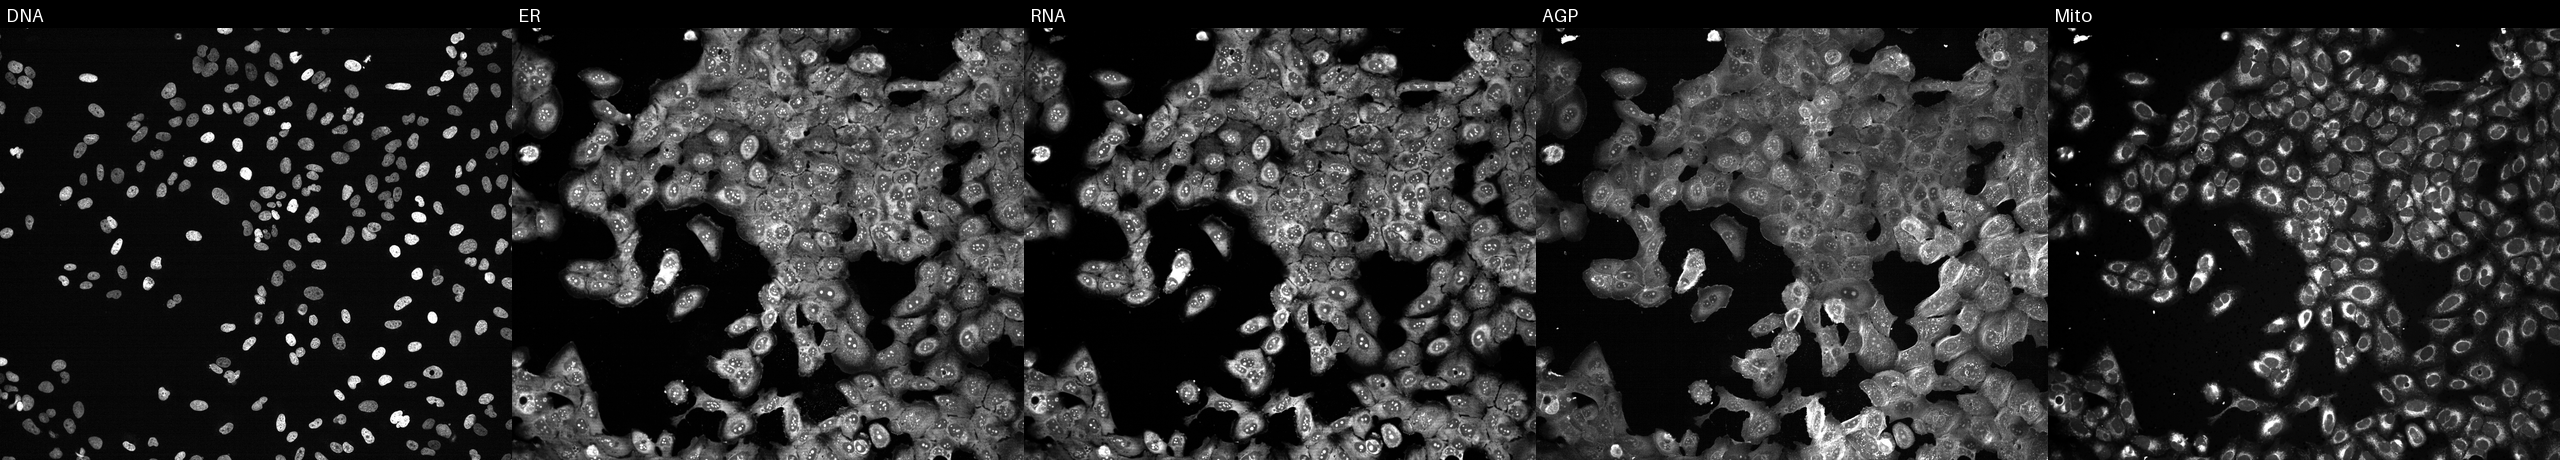
Five-channel Cell Painting image of U2OS cells following CRISPR knockout of CCT2 (JUMP id JCP2022_801136). Channels (left→right): DNA, ER, RNA, AGP, and Mito. Source 13, plate CP-CC9-R2-01, well F20.